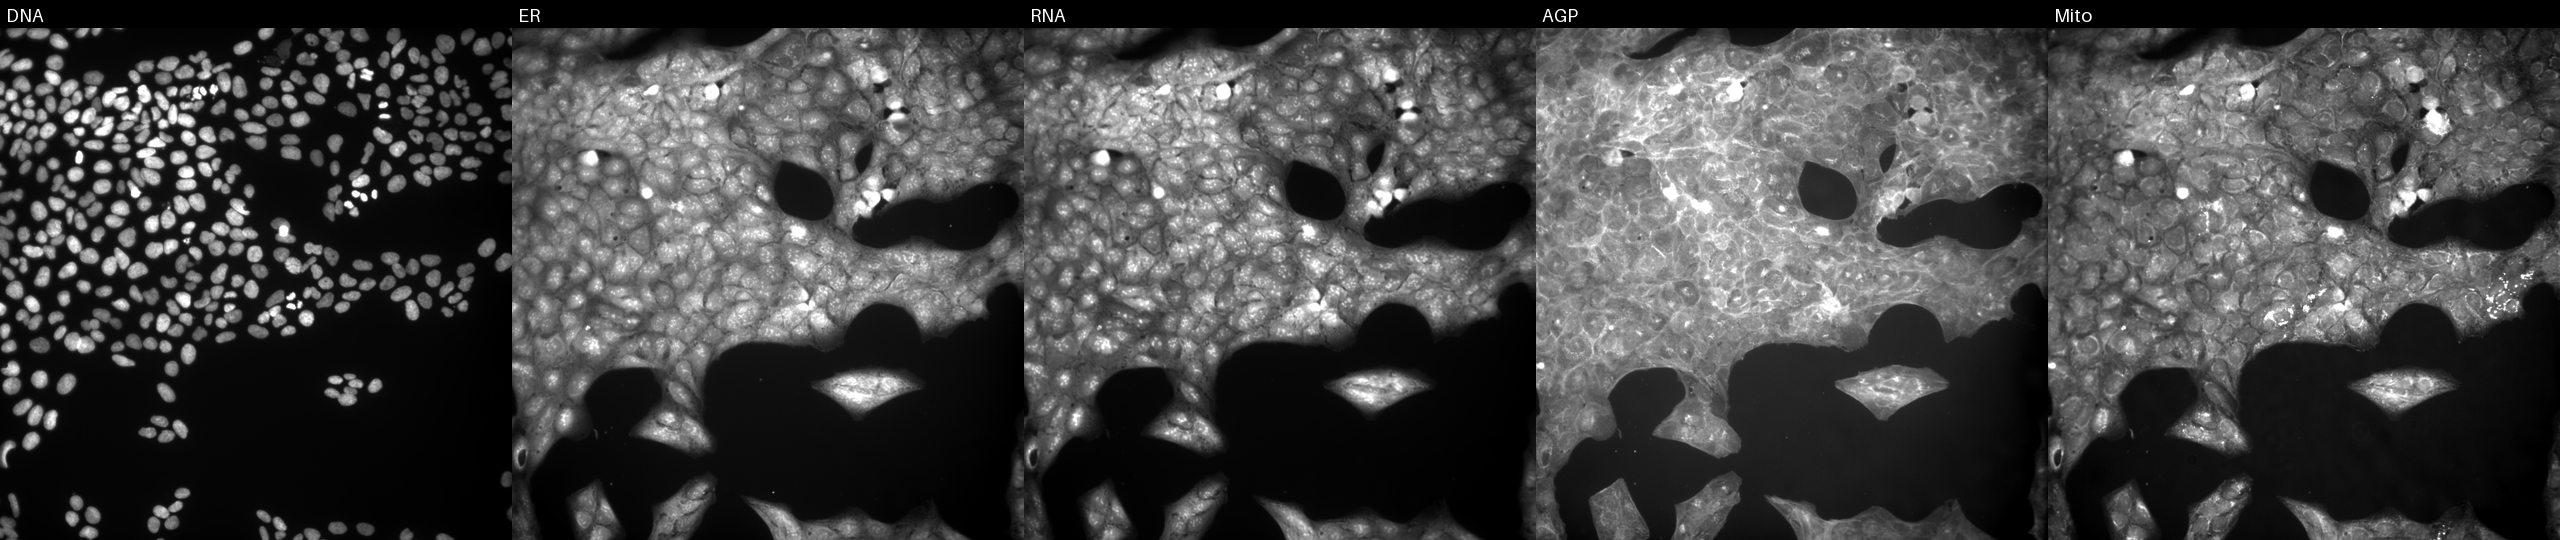
JUMP Cell Painting — COMPOUND plate. U2OS cells exposed to a small-molecule compound (InChIKey IBCXZJCWDGCXQT-UHFFFAOYSA-N). Channels (left→right): DNA (nuclei); ER (endoplasmic reticulum); RNA (nucleoli and cytoplasmic RNA); AGP (actin cytoskeleton, Golgi, and plasma membrane); Mito (mitochondria).